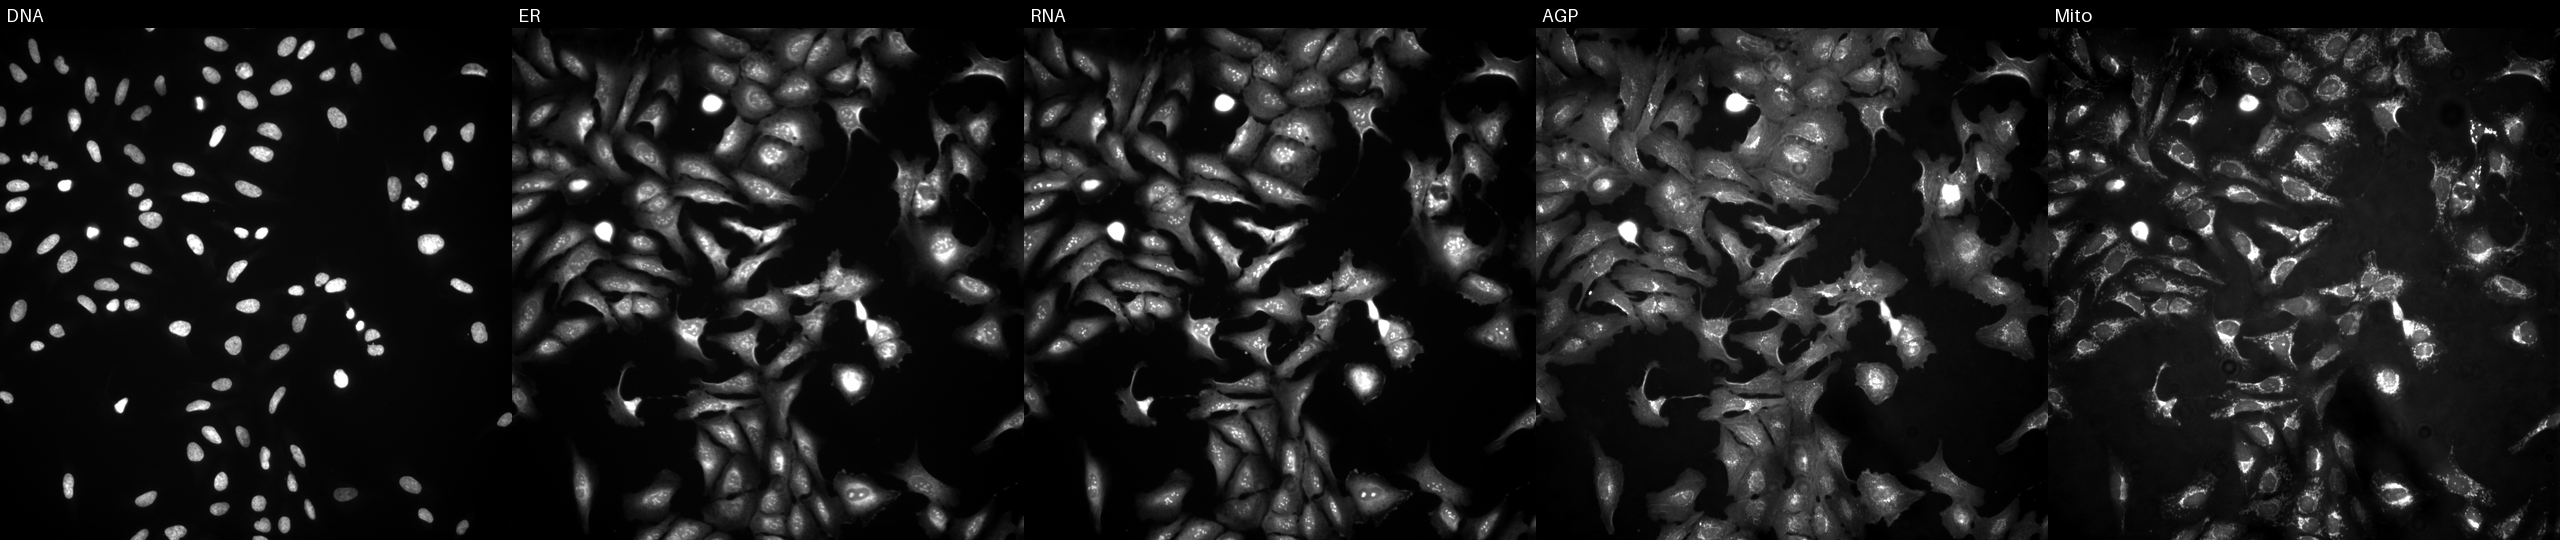
U2OS cells, Cell Painting assay, overexpressing CAPS2 via ORF transduction (JUMP id JCP2022_911970). From left to right: Hoechst 33342, concanavalin A, SYTO 14, phalloidin and WGA, MitoTracker. Each panel is percentile-stretched 16-bit fluorescence. Source 4, plate BR00121543, well M01.